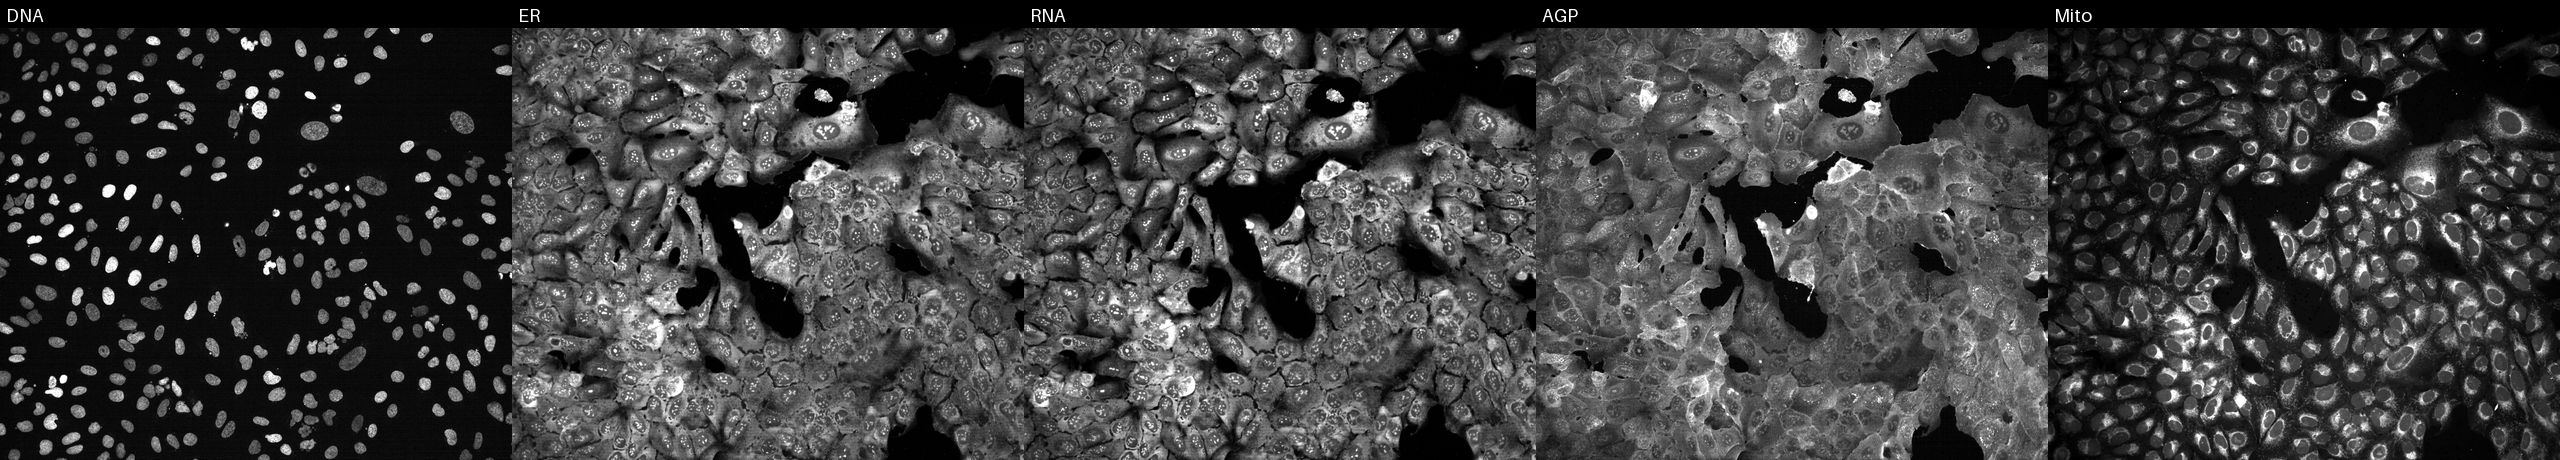
U2OS cells, Cell Painting assay, with PIGC knocked out by CRISPR. Channels (left→right): DNA (nuclei); ER (endoplasmic reticulum); RNA (nucleoli and cytoplasmic RNA); AGP (actin cytoskeleton, Golgi, and plasma membrane); Mito (mitochondria). Each panel is percentile-stretched 16-bit fluorescence.